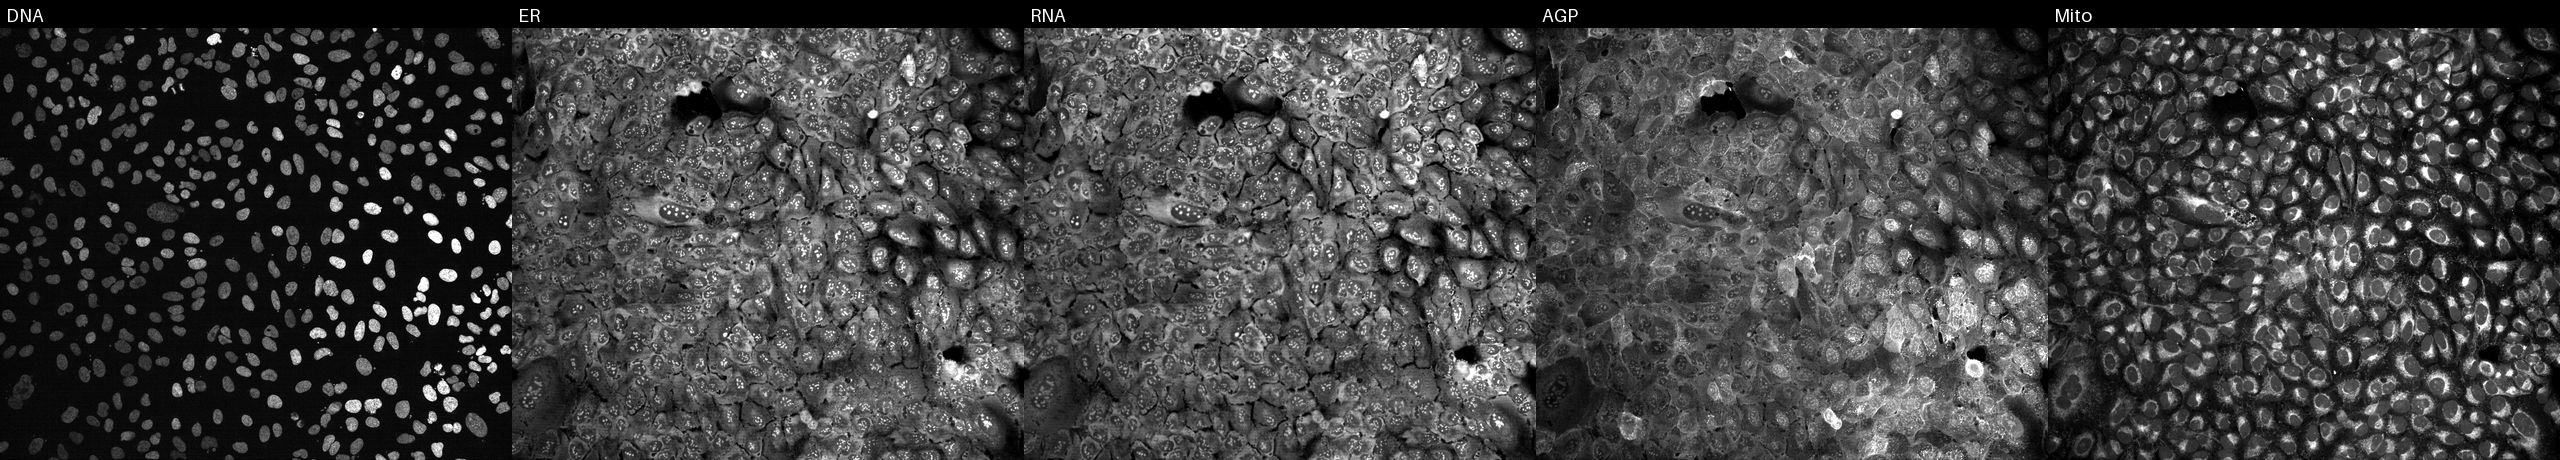
This image strip shows the five Cell Painting channels for a single field of U2OS cells CRISPR-edited to disrupt PROS1. The five panels, left to right, show DNA (nuclei); ER (endoplasmic reticulum); RNA (nucleoli and cytoplasmic RNA); AGP (actin cytoskeleton, Golgi, and plasma membrane); Mito (mitochondria). Source 13, plate CP-CC9-R4-04, well D03.